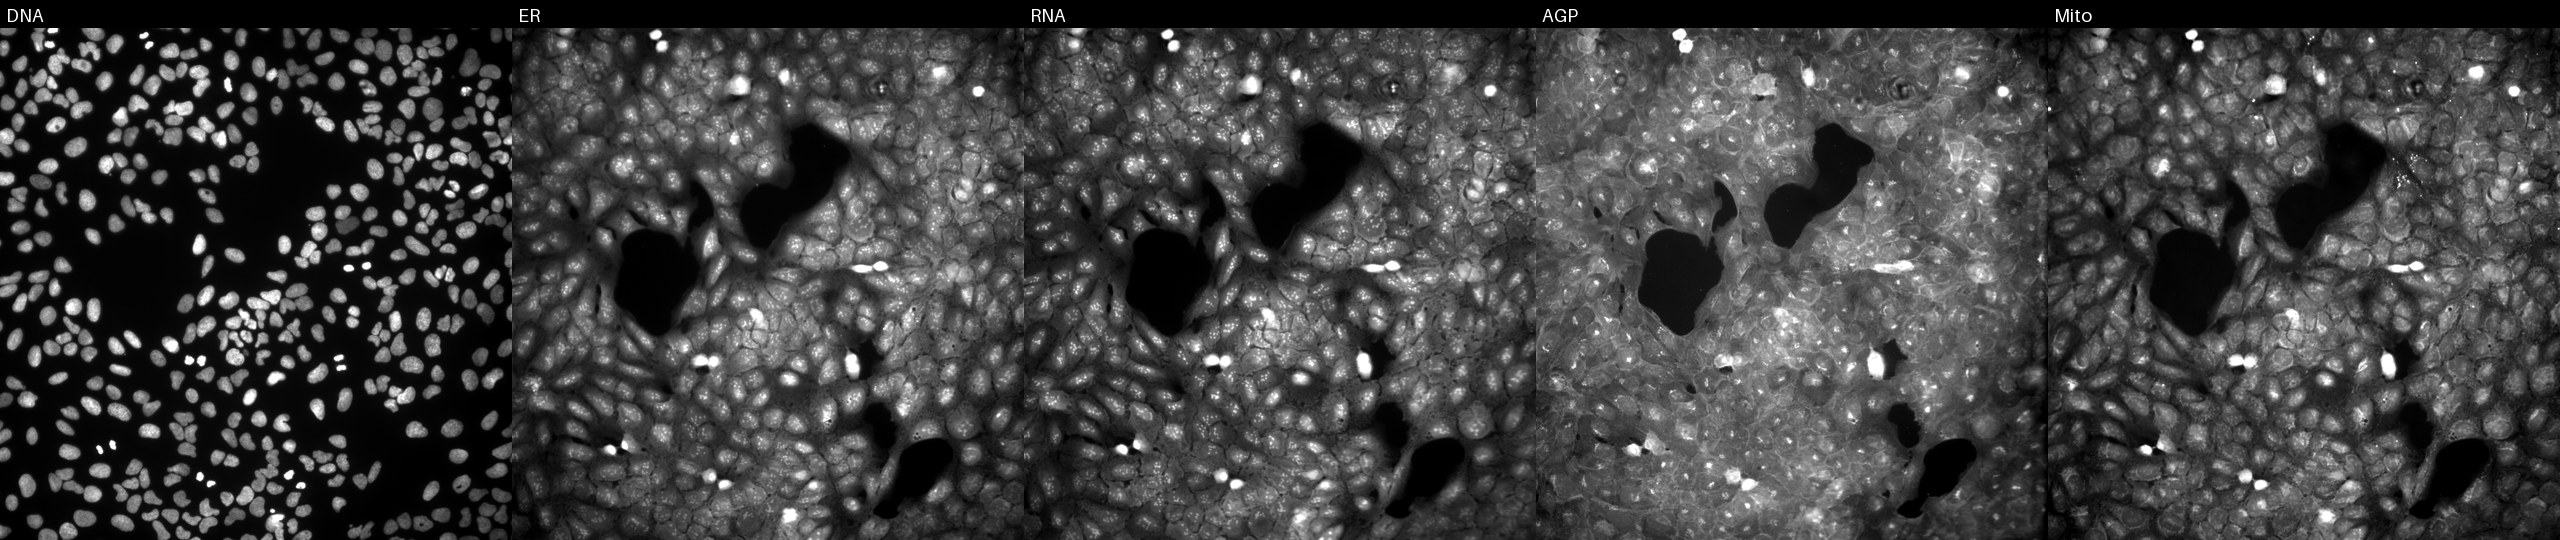
Channels (left→right): DNA (nuclei); ER (endoplasmic reticulum); RNA (nucleoli and cytoplasmic RNA); AGP (actin cytoskeleton, Golgi, and plasma membrane); Mito (mitochondria). U2OS osteosarcoma cells perturbed with a small-molecule compound (InChIKey GLBPBESZJQVPDJ-UHFFFAOYSA-N) (JUMP id JCP2022_026191). Cell Painting assay, JUMP-CP dataset. Source 9, plate GR00003381, well N37.